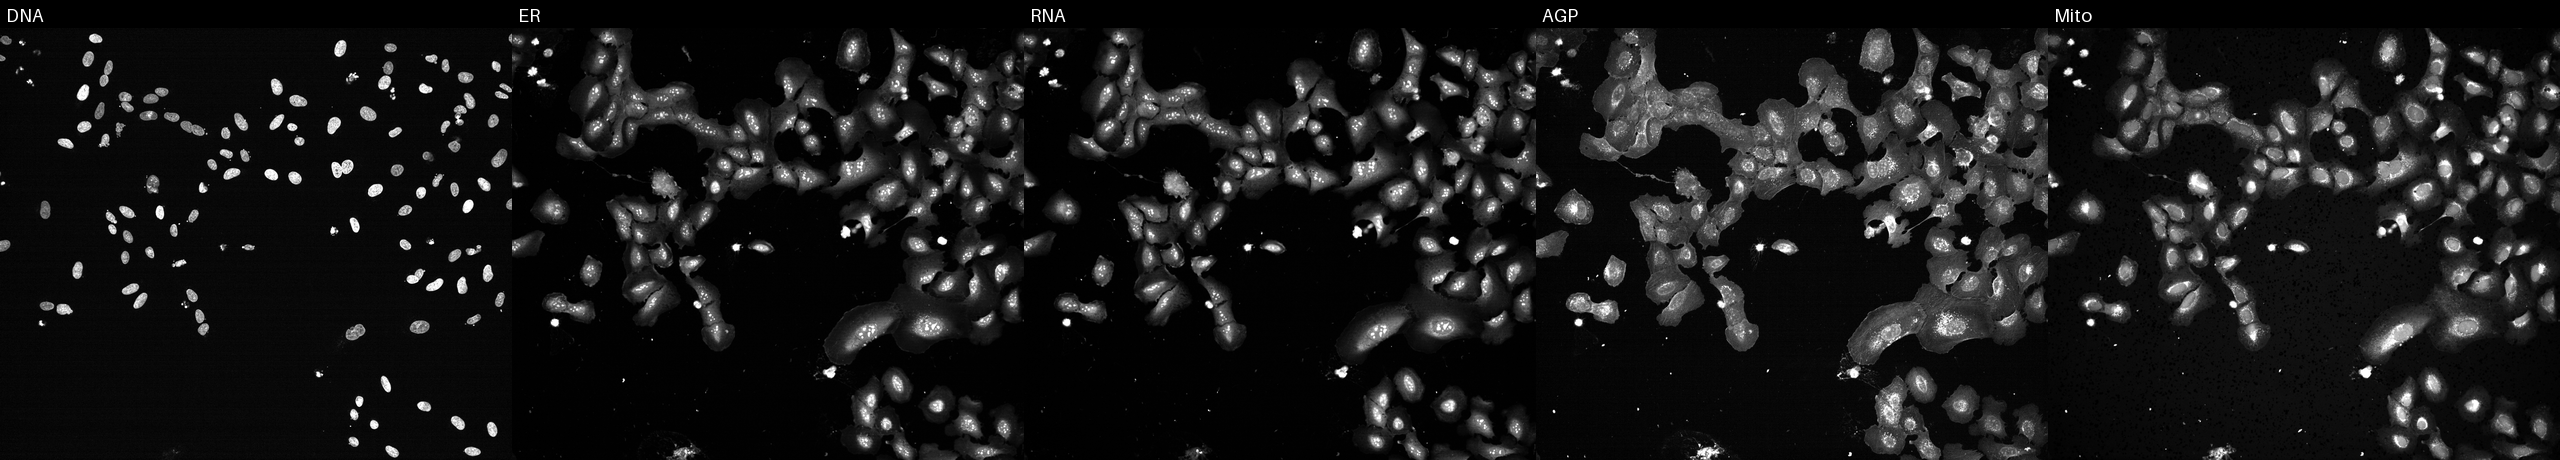
U2OS cells, Cell Painting assay, exposed to the positive-control compound TC-S-7004. Panels show, left to right, Hoechst 33342, concanavalin A, SYTO 14, phalloidin and WGA, MitoTracker. Each panel is percentile-stretched 16-bit fluorescence.